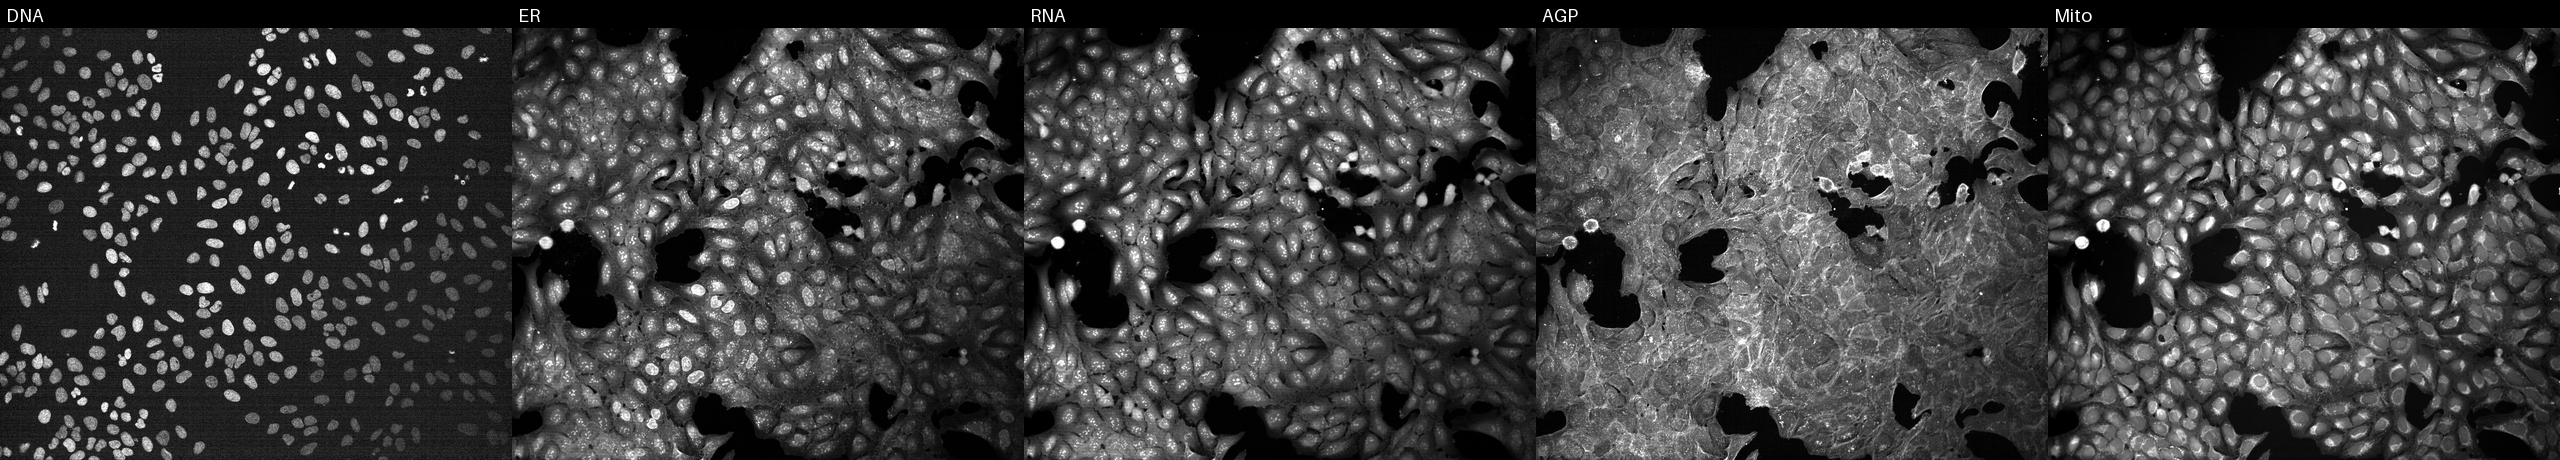
This image strip shows the five Cell Painting channels for a single field of U2OS cells treated with a small-molecule compound (InChIKey HWHLPVGTWGOCJO-UHFFFAOYSA-N) (JUMP id JCP2022_033012). From left to right: DNA, ER, RNA, AGP, and Mito. Source 7, plate CP1-SC1-25, well O20.